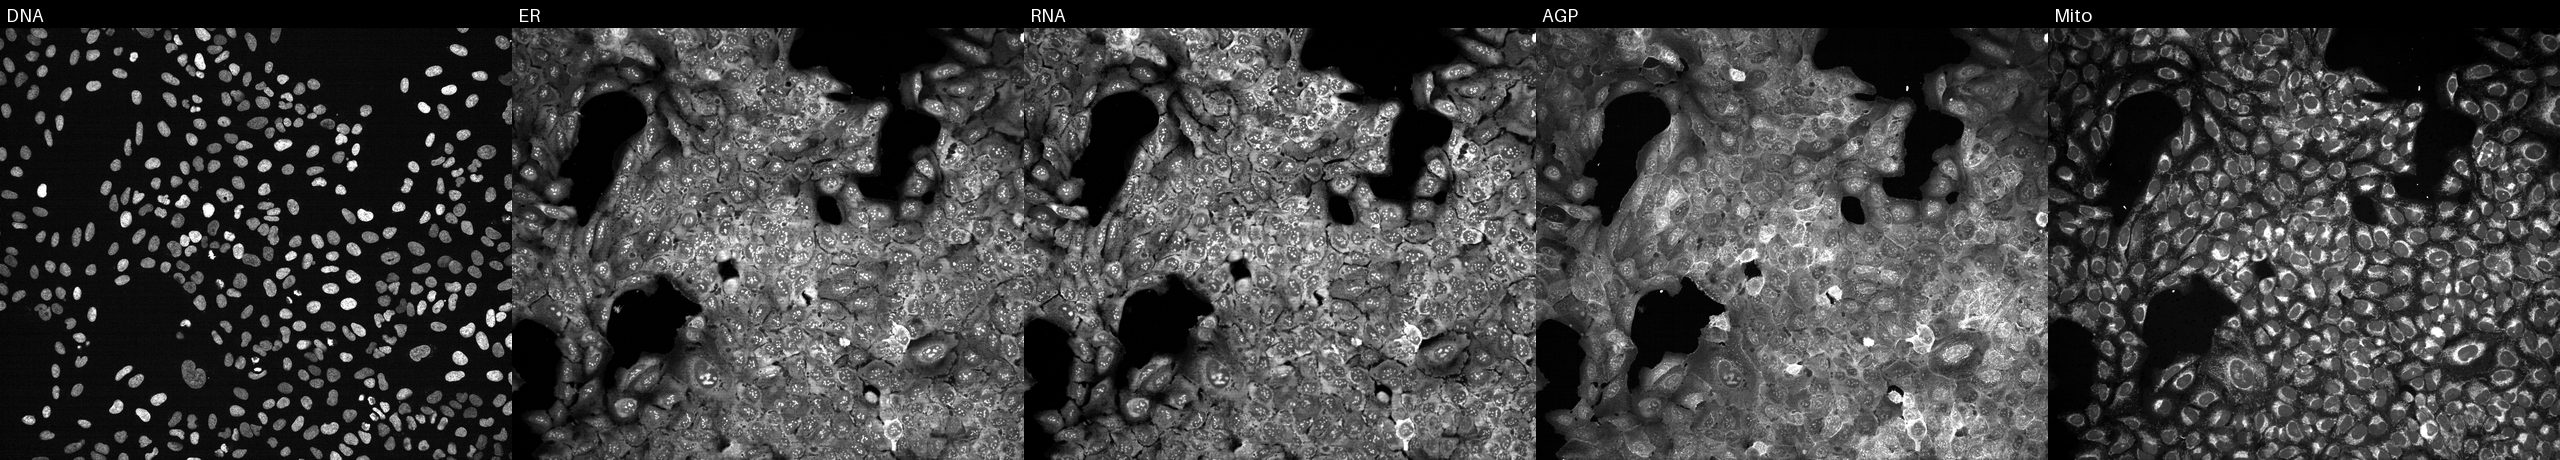
High-content fluorescence microscopy (Cell Painting). Cell line: U2OS. Perturbation: CRISPR-edited to disrupt CNTNAP2. The five panels, left to right, show DNA (nuclei); ER (endoplasmic reticulum); RNA (nucleoli and cytoplasmic RNA); AGP (actin cytoskeleton, Golgi, and plasma membrane); Mito (mitochondria). Source 13, plate CP-CC9-R4-04, well A14.